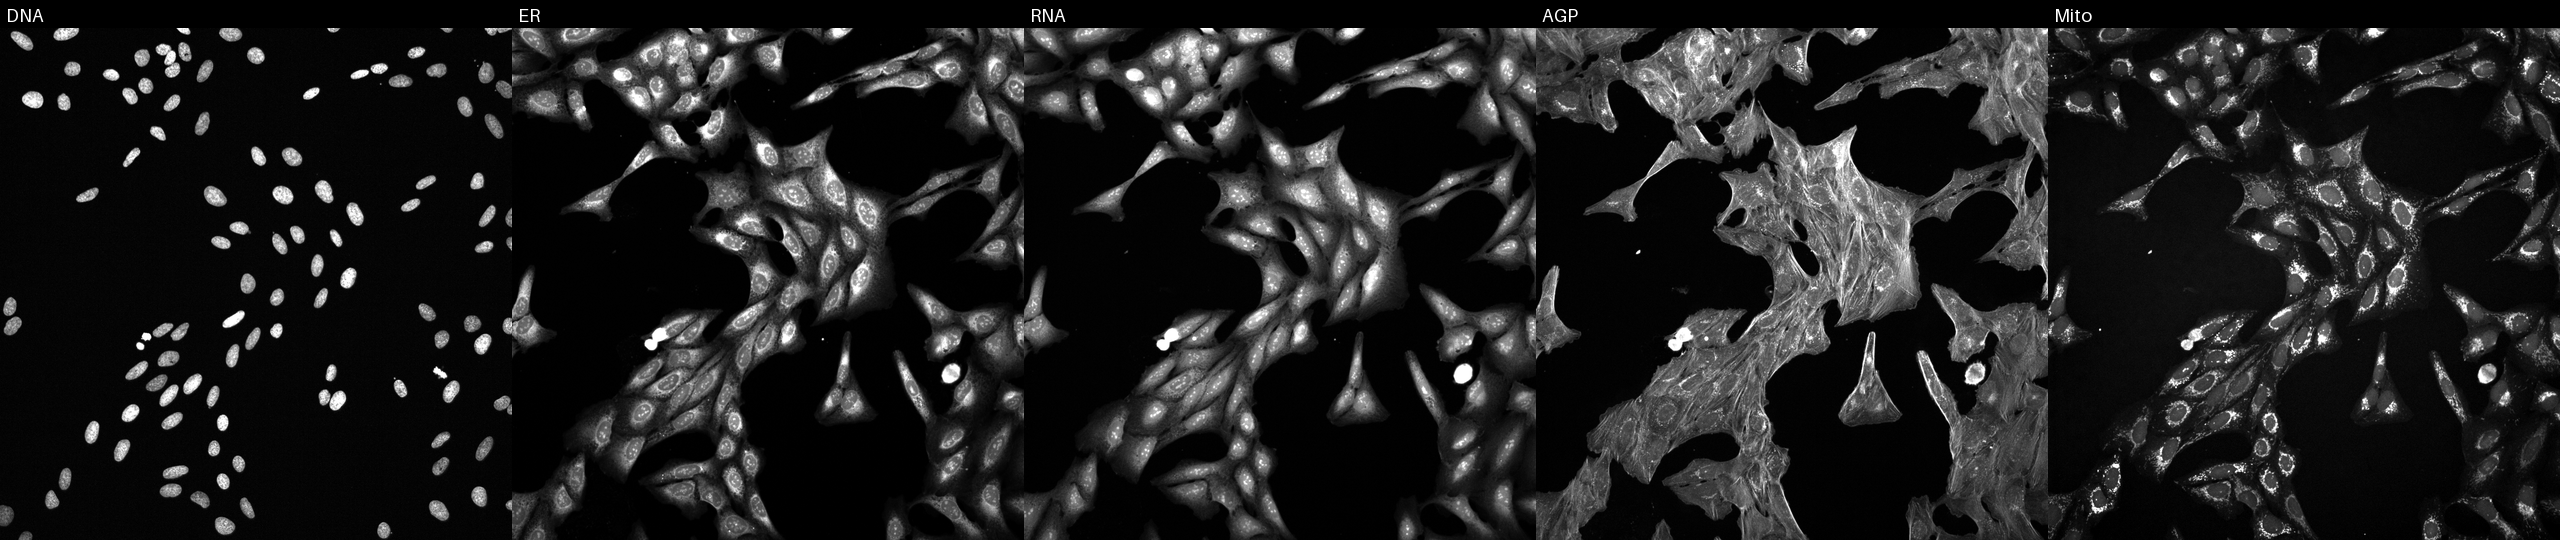
U2OS cells, Cell Painting assay, treated with a small-molecule compound (InChIKey CUSUFUCCMUPUHZ-UHFFFAOYSA-N) [SMILES: O=C(Cc1ccccc1)Nc1cccc(-c2ccc3nnc(-c4cccnc4)n3n2)c1]. From left to right: DNA (nuclei); ER (endoplasmic reticulum); RNA (nucleoli and cytoplasmic RNA); AGP (actin cytoskeleton, Golgi, and plasma membrane); Mito (mitochondria). Each panel is percentile-stretched 16-bit fluorescence.